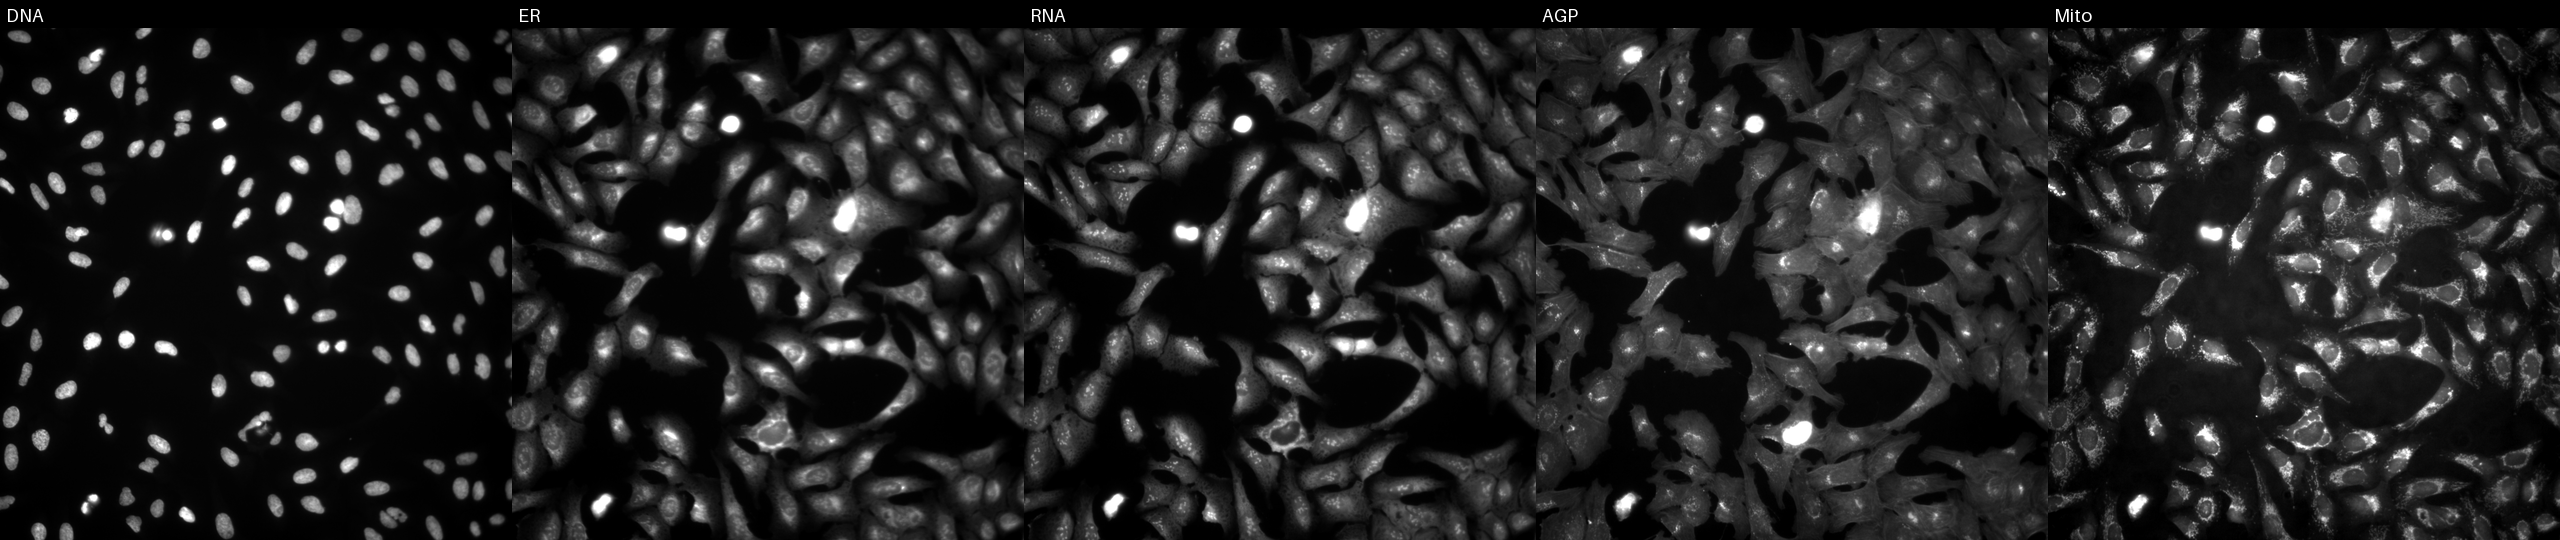
JUMP Cell Painting — ORF plate. U2OS cells expressing LacZ (ORF negative control). Channels (left→right): DNA (nuclei); ER (endoplasmic reticulum); RNA (nucleoli and cytoplasmic RNA); AGP (actin cytoskeleton, Golgi, and plasma membrane); Mito (mitochondria). Source 4, plate BR00123509, well E23.